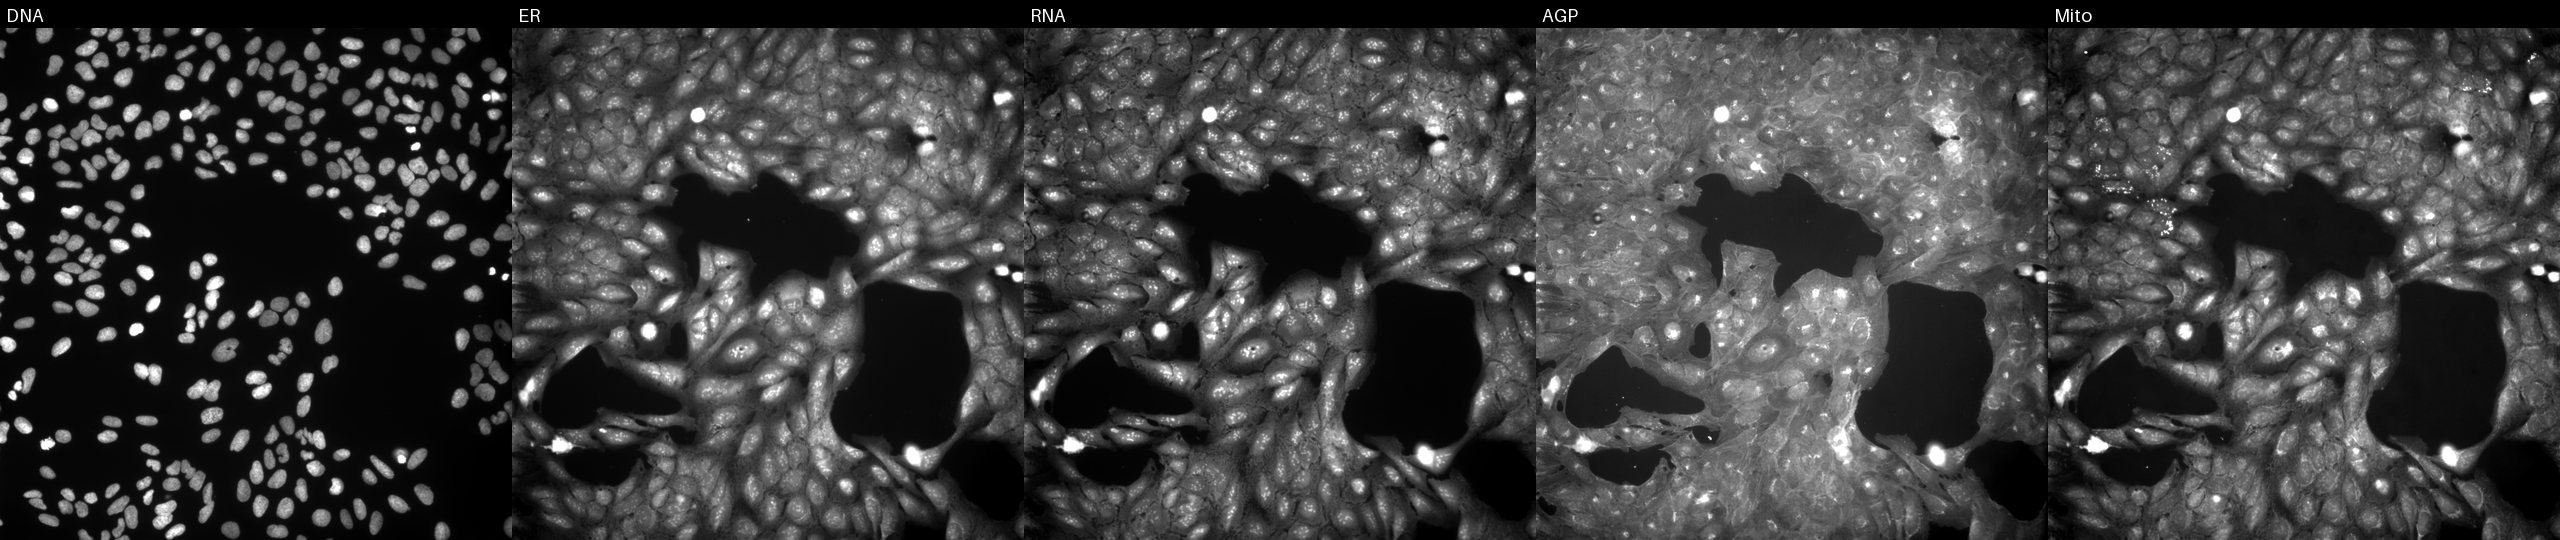
High-content fluorescence microscopy (Cell Painting). Cell line: U2OS. Perturbation: treated with DMSO vehicle only (negative control). Panels show, left to right, Hoechst 33342, concanavalin A, SYTO 14, phalloidin and WGA, MitoTracker. Source 9, plate GR00003381, well G26.